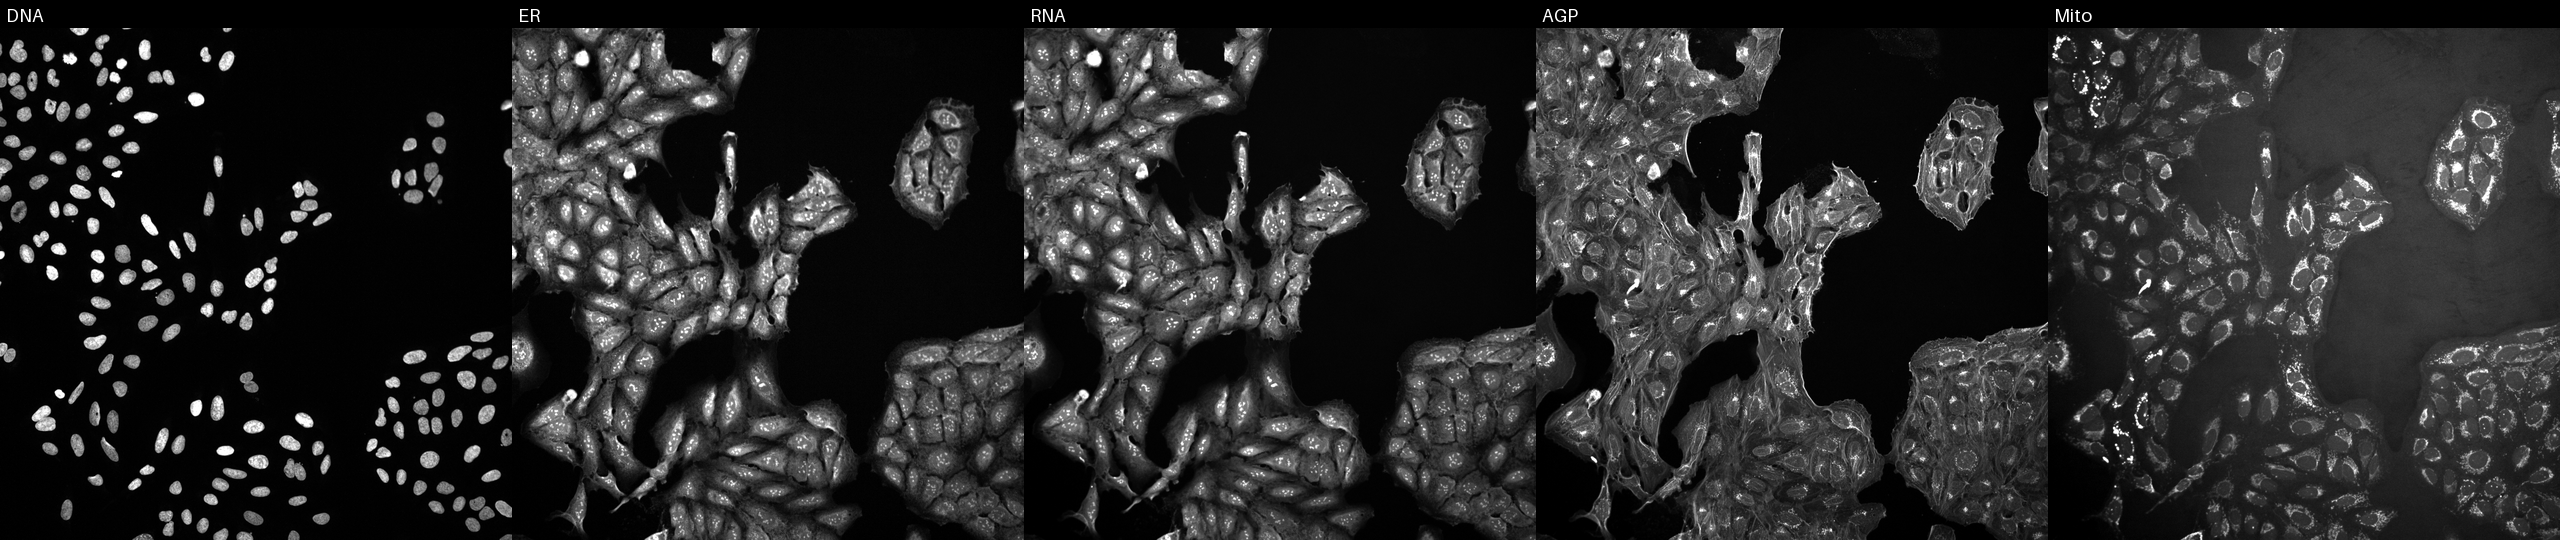
High-content fluorescence microscopy (Cell Painting). Cell line: U2OS. Perturbation: in an empty control well (no perturbation) (JUMP id JCP2022_999999). From left to right: DNA, ER, RNA, AGP, and Mito.